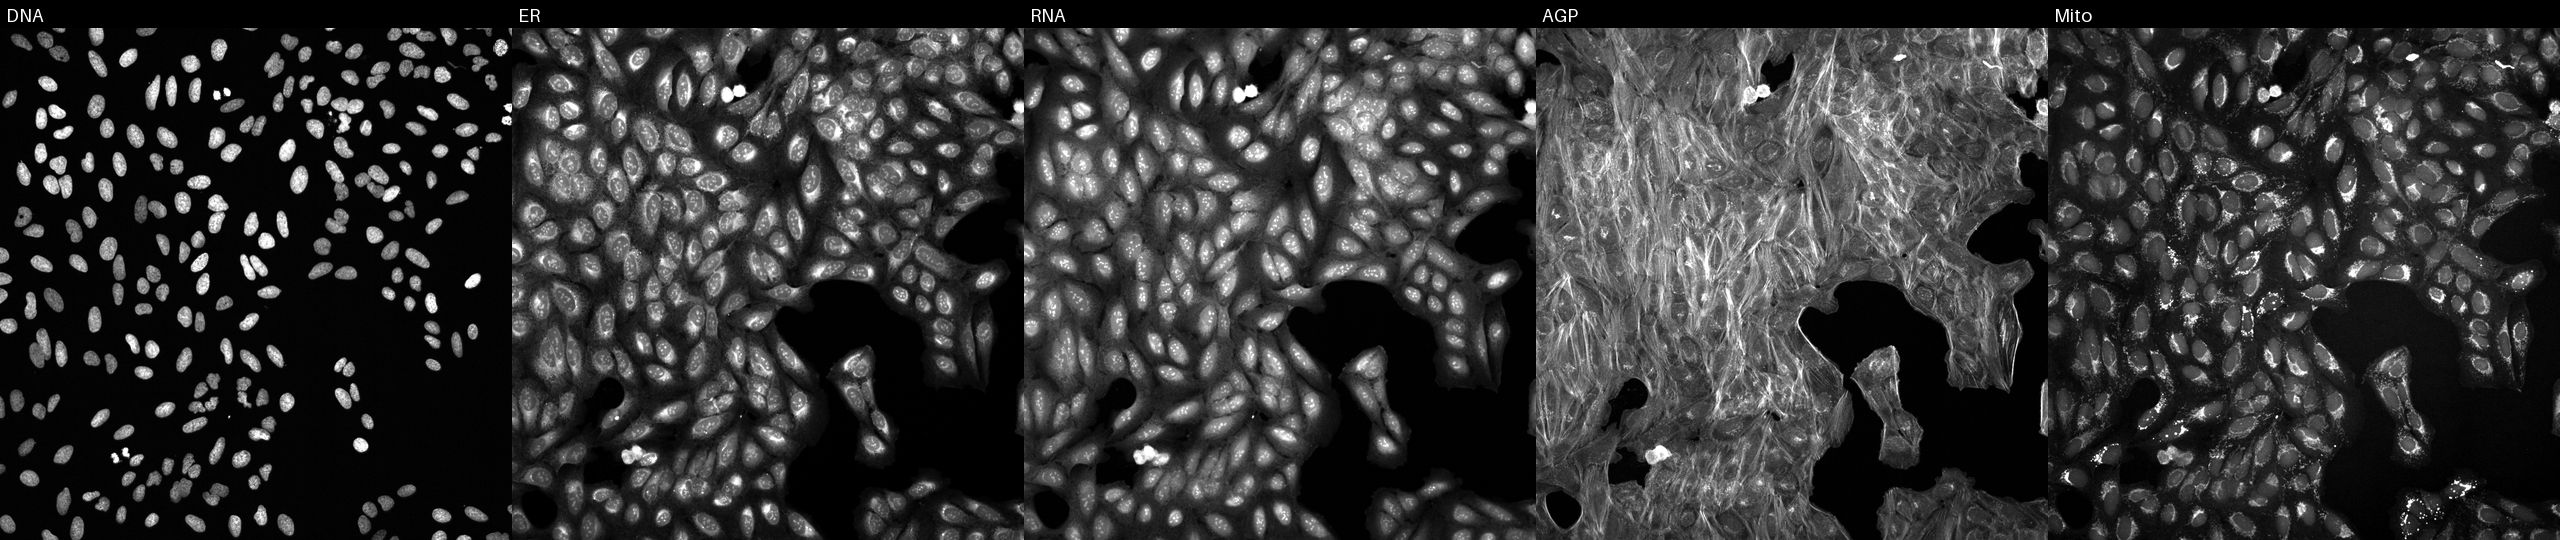
High-content fluorescence microscopy (Cell Painting). Cell line: U2OS. Perturbation: perturbed with a small-molecule compound (InChIKey FTFKGDZFYAWARZ-UHFFFAOYSA-N). Channels (left→right): DNA (nuclei); ER (endoplasmic reticulum); RNA (nucleoli and cytoplasmic RNA); AGP (actin cytoskeleton, Golgi, and plasma membrane); Mito (mitochondria). Source 6, plate 110000293083, well O14.